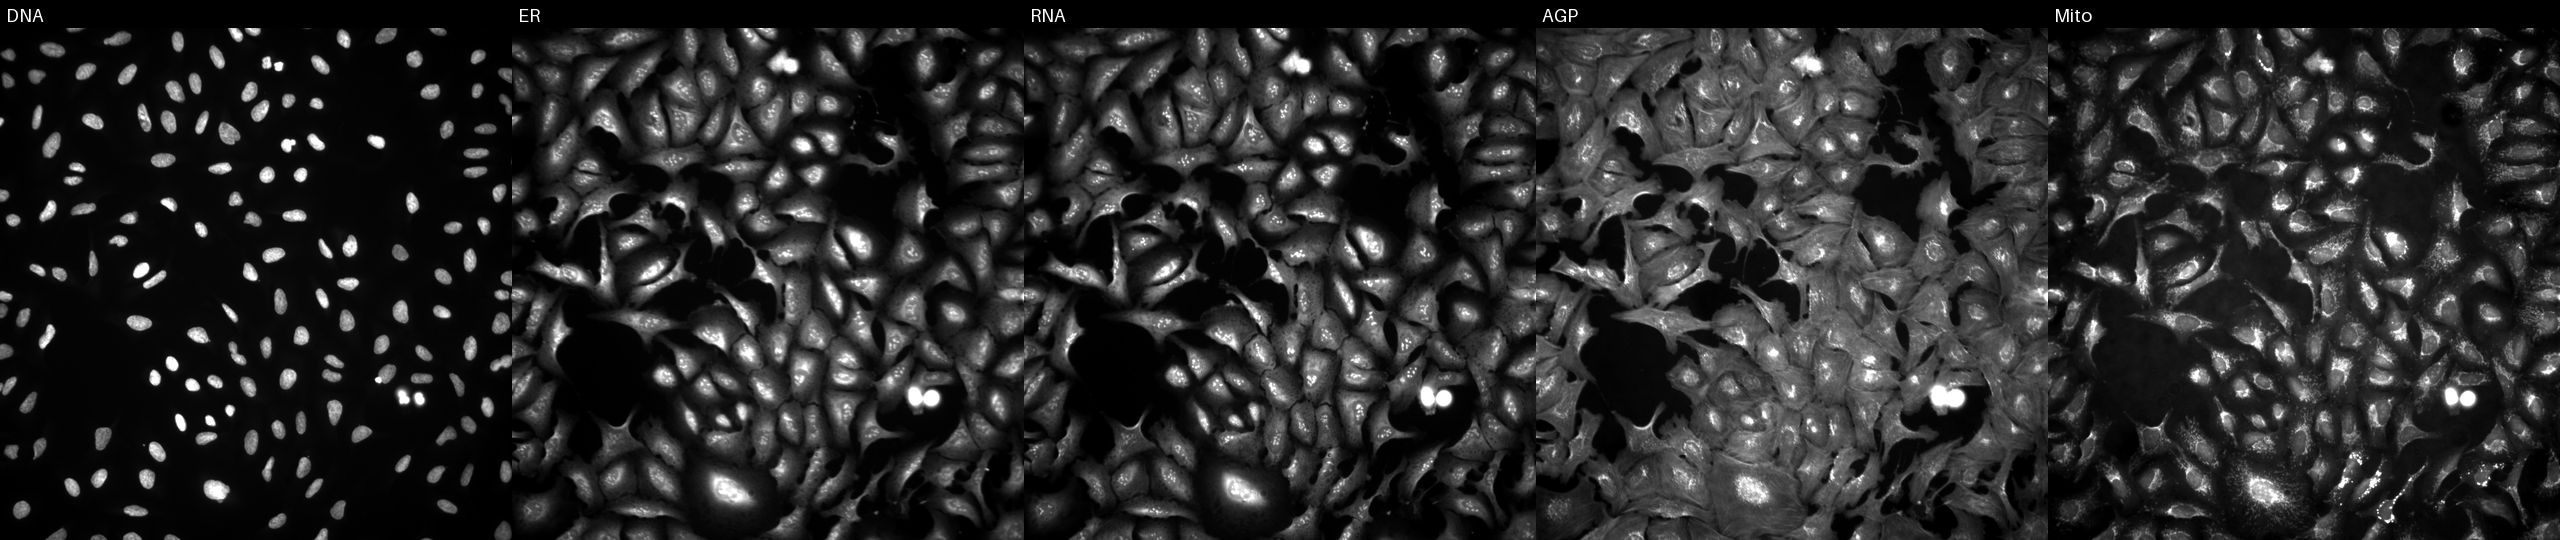
The five panels, left to right, show DNA, ER, RNA, AGP, and Mito. U2OS osteosarcoma cells with MRFAP1 overexpressed (ORF) (JUMP id JCP2022_904312). Cell Painting assay, JUMP-CP dataset.